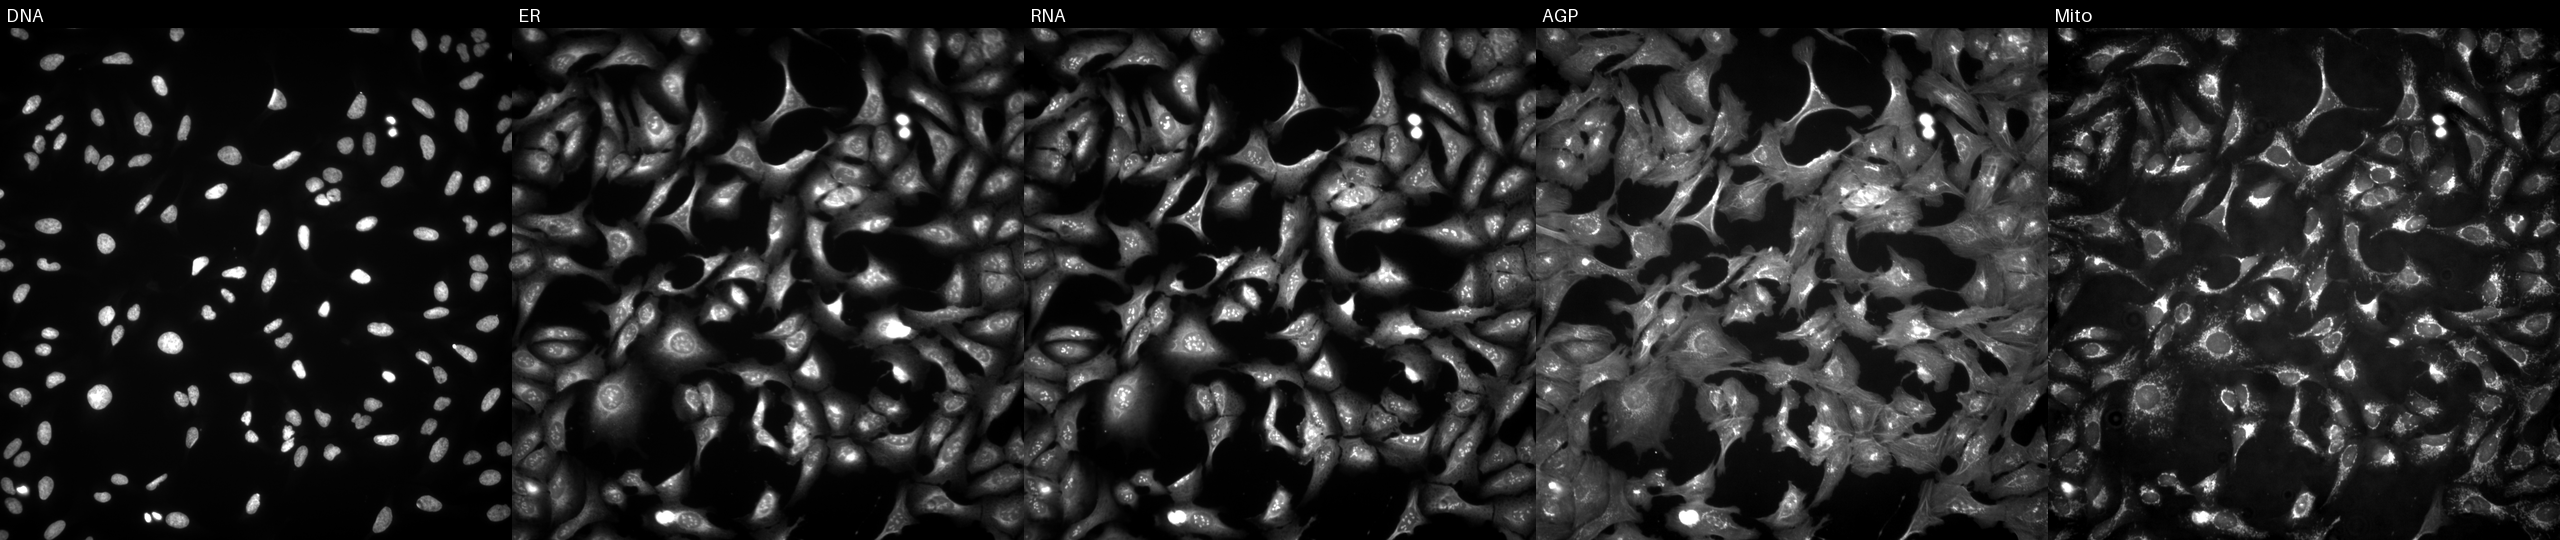
JUMP Cell Painting — ORF plate. U2OS cells with TM2D1 overexpressed (ORF). The five panels, left to right, show DNA (nuclei); ER (endoplasmic reticulum); RNA (nucleoli and cytoplasmic RNA); AGP (actin cytoskeleton, Golgi, and plasma membrane); Mito (mitochondria). Source 4, plate BR00123509, well F14.